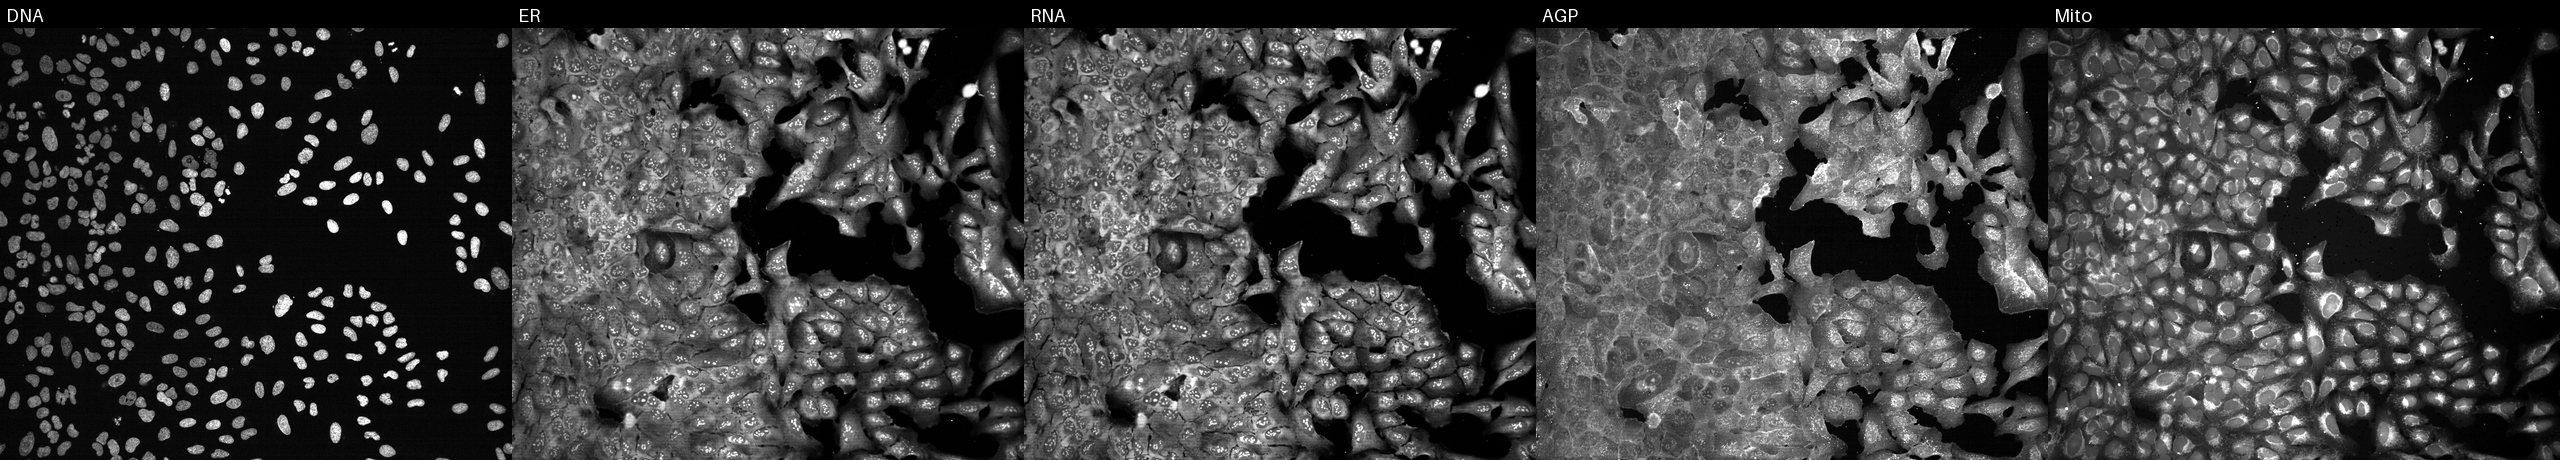
JUMP Cell Painting — CRISPR plate. U2OS cells with MOGAT1 knocked out by CRISPR. From left to right: DNA (nuclei); ER (endoplasmic reticulum); RNA (nucleoli and cytoplasmic RNA); AGP (actin cytoskeleton, Golgi, and plasma membrane); Mito (mitochondria).